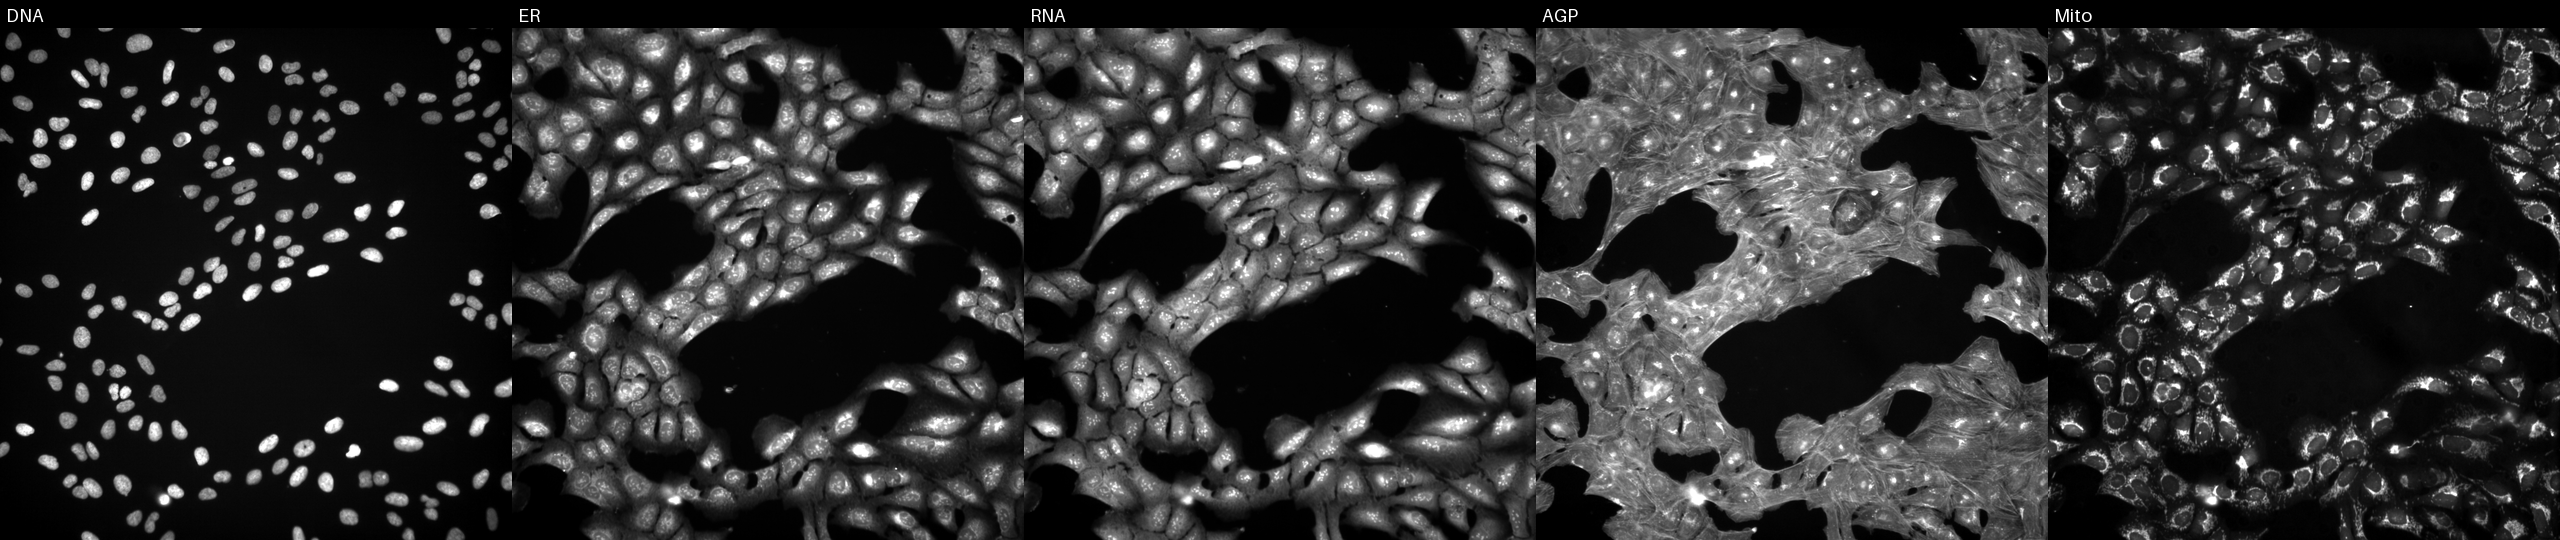
Five-channel Cell Painting image of U2OS cells exposed to a small-molecule compound (InChIKey XXRCUYVCPSWGCC-UHFFFAOYSA-N) [SMILES: CCOC(=O)C(C)=O]. Panels show, left to right, DNA, ER, RNA, AGP, and Mito.